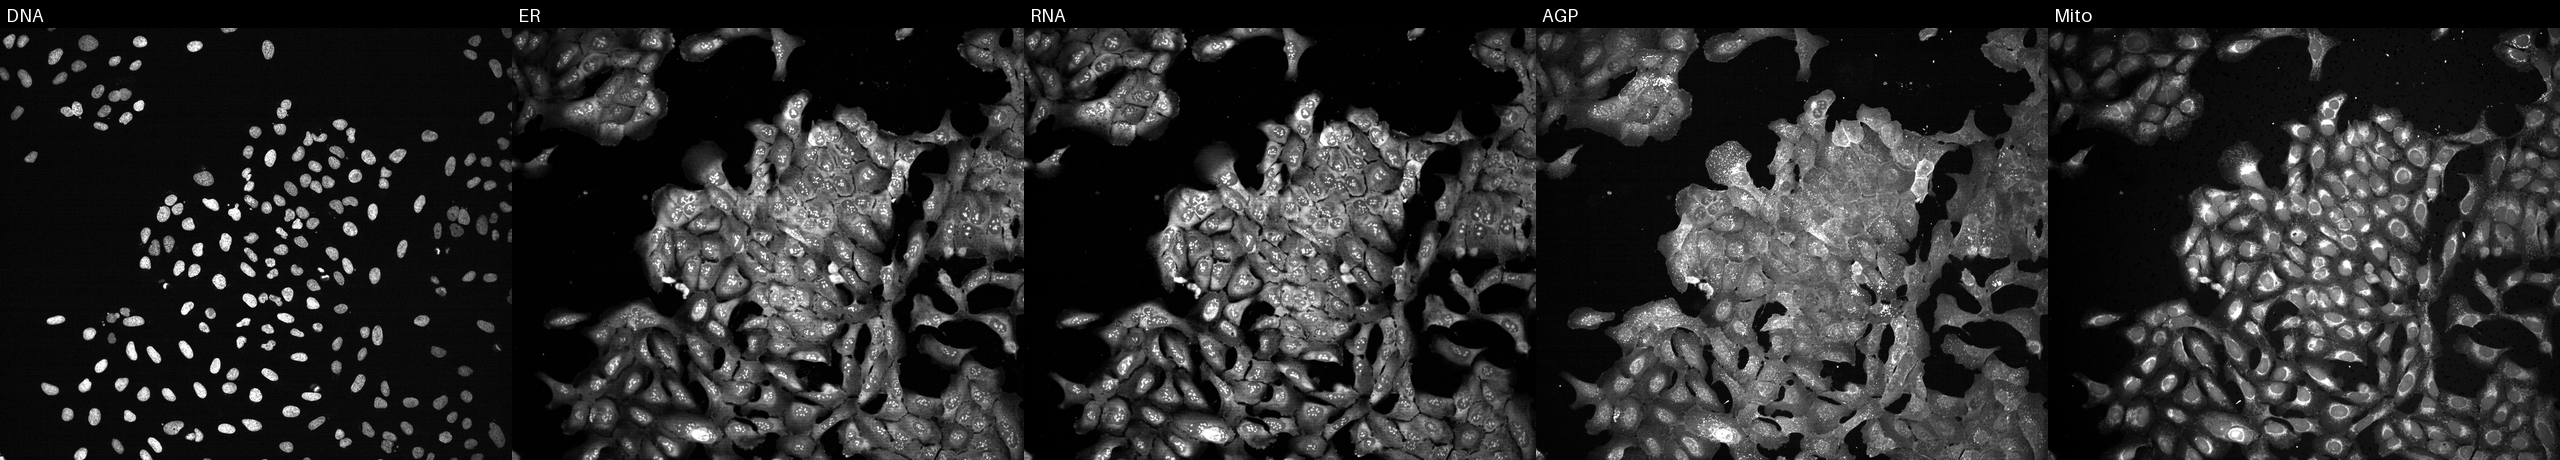
This image strip shows the five Cell Painting channels for a single field of U2OS cells CRISPR-edited to disrupt SULT4A1. The five panels, left to right, show Hoechst 33342, concanavalin A, SYTO 14, phalloidin and WGA, MitoTracker.